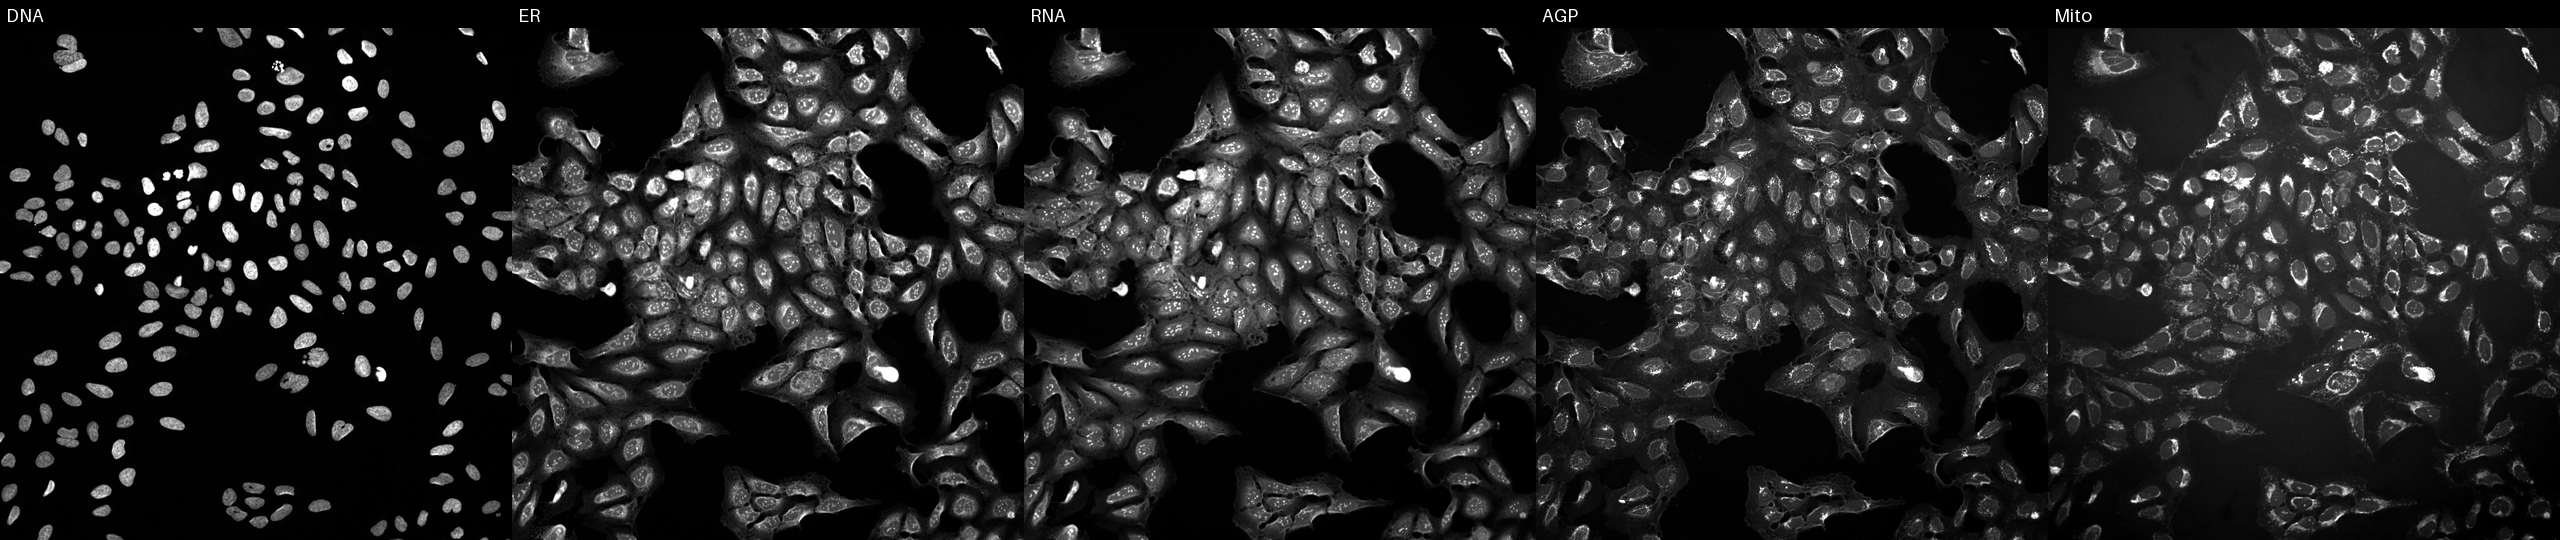
Five-channel Cell Painting image of U2OS cells treated with a small-molecule compound (InChIKey RATZLMXRALDSJW-UHFFFAOYSA-N) (JUMP id JCP2022_077142). The five panels, left to right, show DNA, ER, RNA, AGP, and Mito. Source 10, plate Dest210803-153958, well P06.